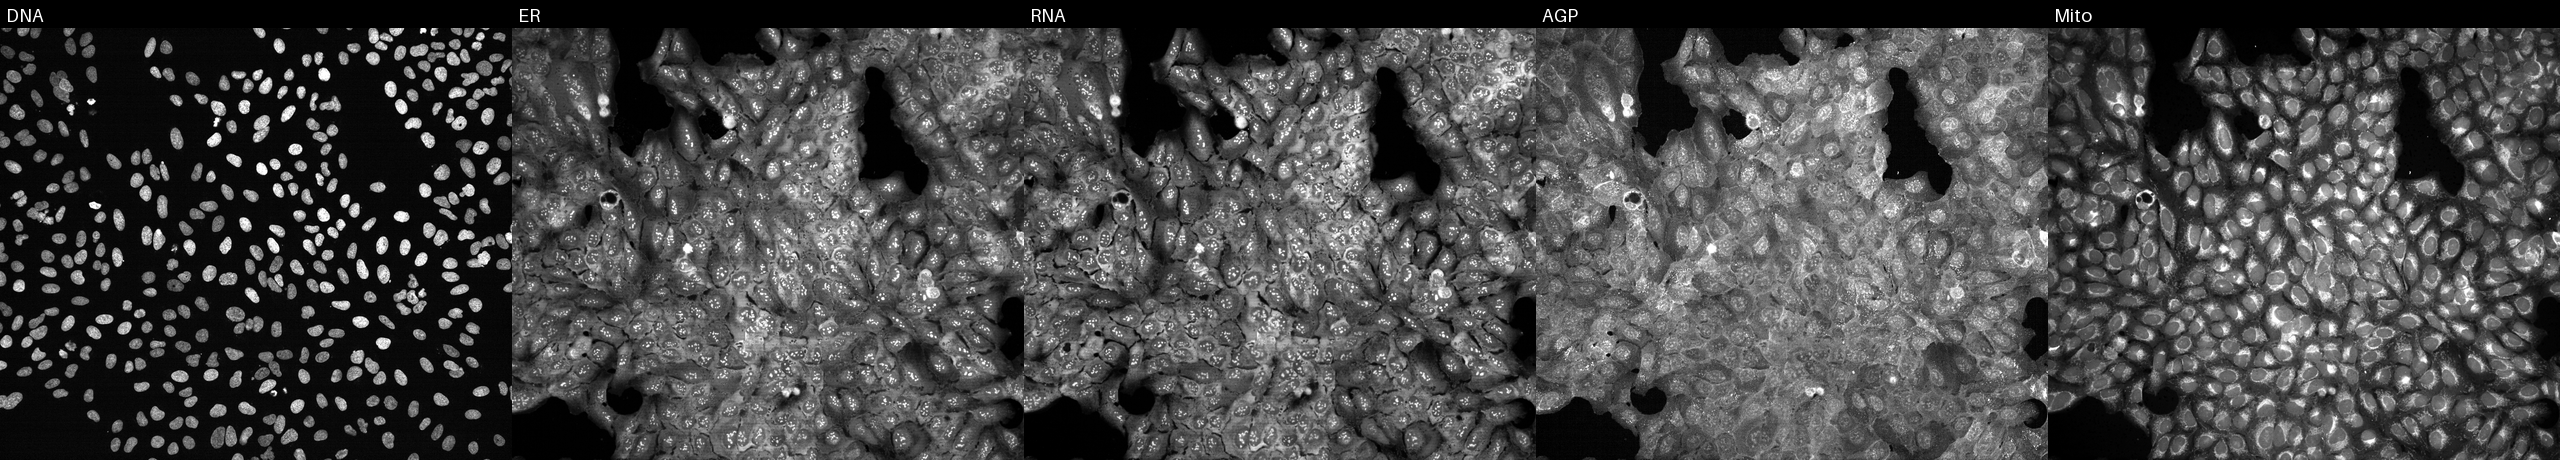
Five-channel Cell Painting image of U2OS cells following CRISPR knockout of RAP2C (JUMP id JCP2022_805833). The five panels, left to right, show DNA (nuclei); ER (endoplasmic reticulum); RNA (nucleoli and cytoplasmic RNA); AGP (actin cytoskeleton, Golgi, and plasma membrane); Mito (mitochondria).